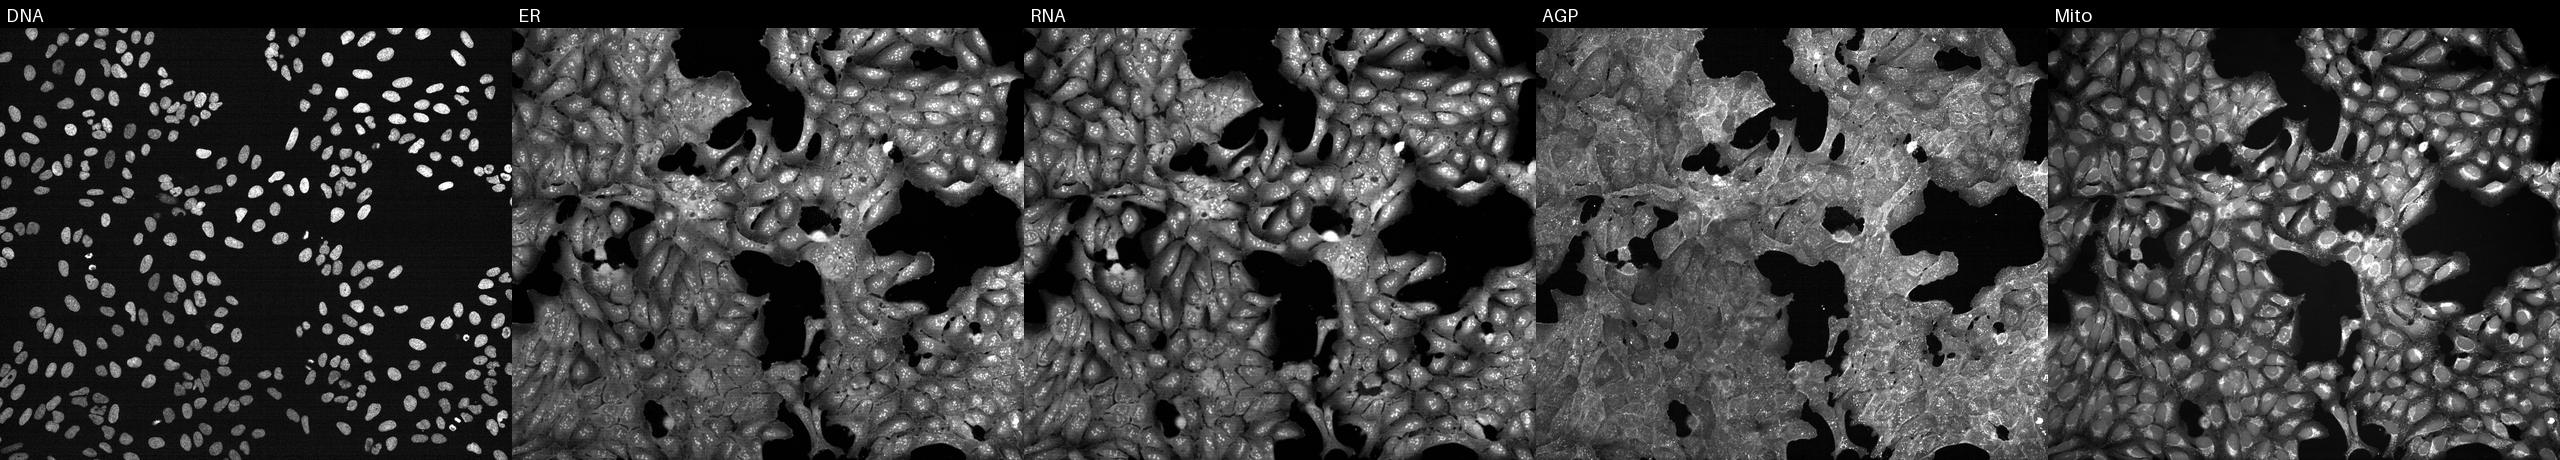
Five-channel Cell Painting image of U2OS cells treated with DMSO vehicle only (negative control). Channels (left→right): Hoechst 33342, concanavalin A, SYTO 14, phalloidin and WGA, MitoTracker. Source 7, plate CP2-SC1-25, well H06.